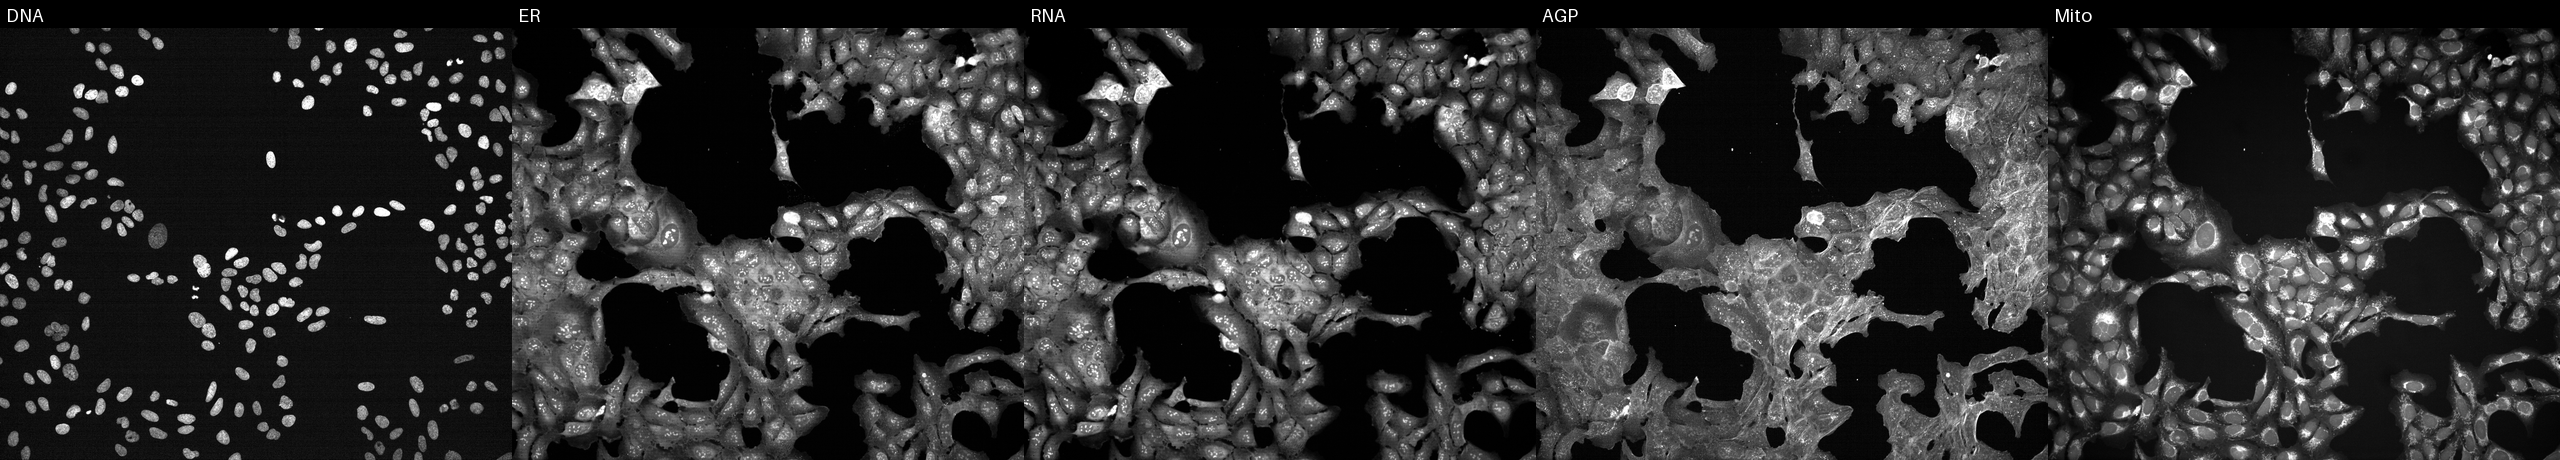
JUMP Cell Painting — TARGET2 plate. U2OS cells treated with a small-molecule compound (InChIKey RYEFFICCPKWYML-UHFFFAOYSA-N). Channels (left→right): Hoechst 33342, concanavalin A, SYTO 14, phalloidin and WGA, MitoTracker.